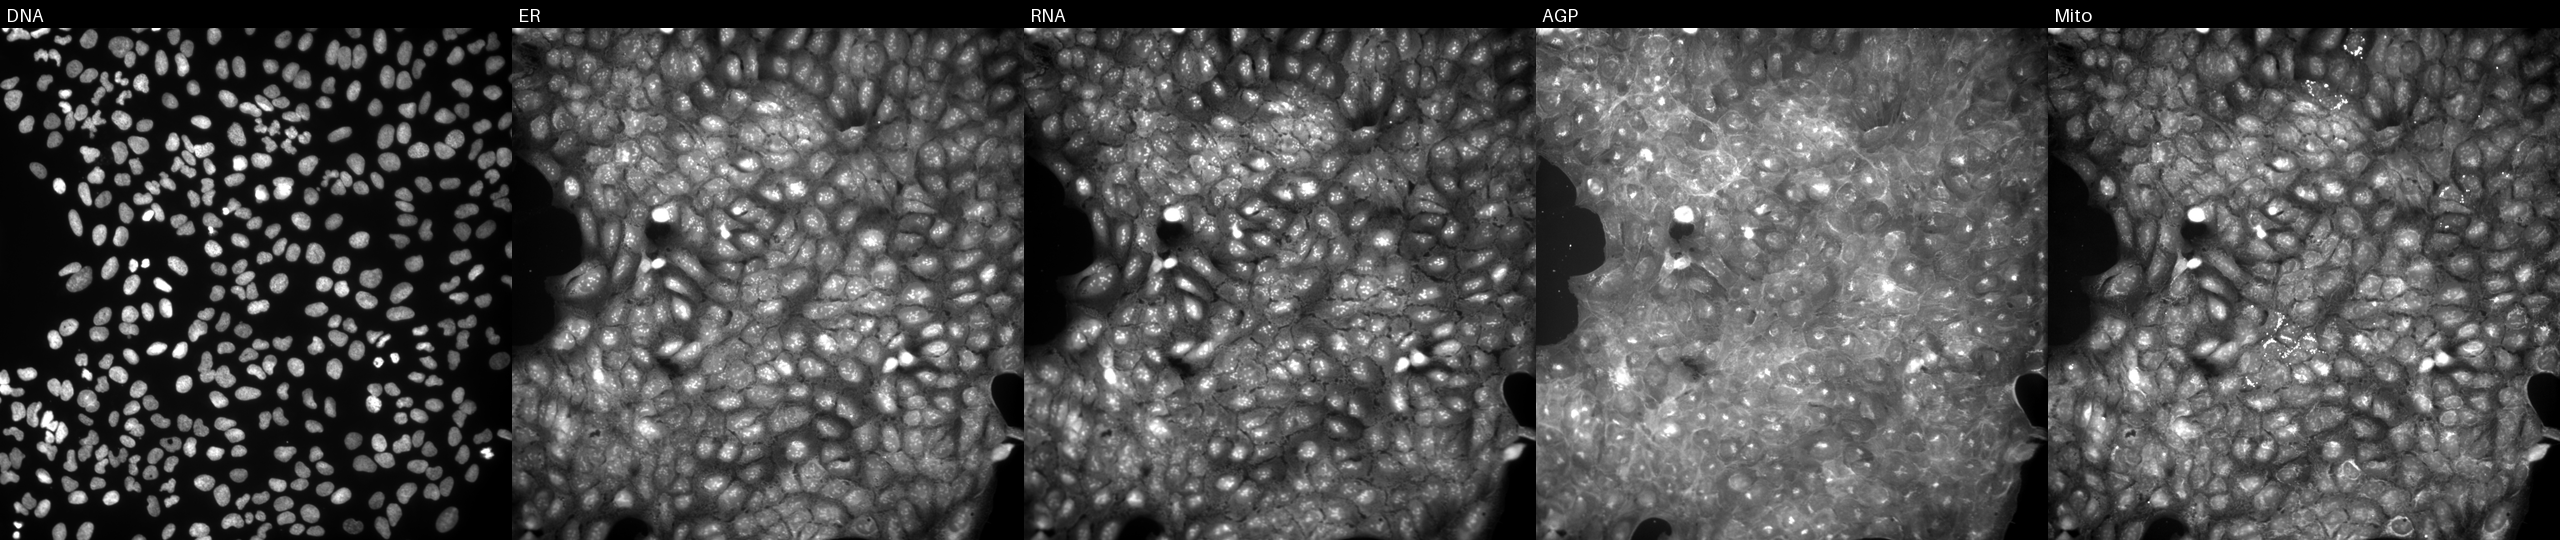
JUMP Cell Painting — COMPOUND plate. U2OS cells exposed to a small-molecule compound (InChIKey HXCOOJOJYVWELJ-UHFFFAOYSA-N). Channels (left→right): Hoechst 33342, concanavalin A, SYTO 14, phalloidin and WGA, MitoTracker. Source 9, plate GR00003381, well V21.